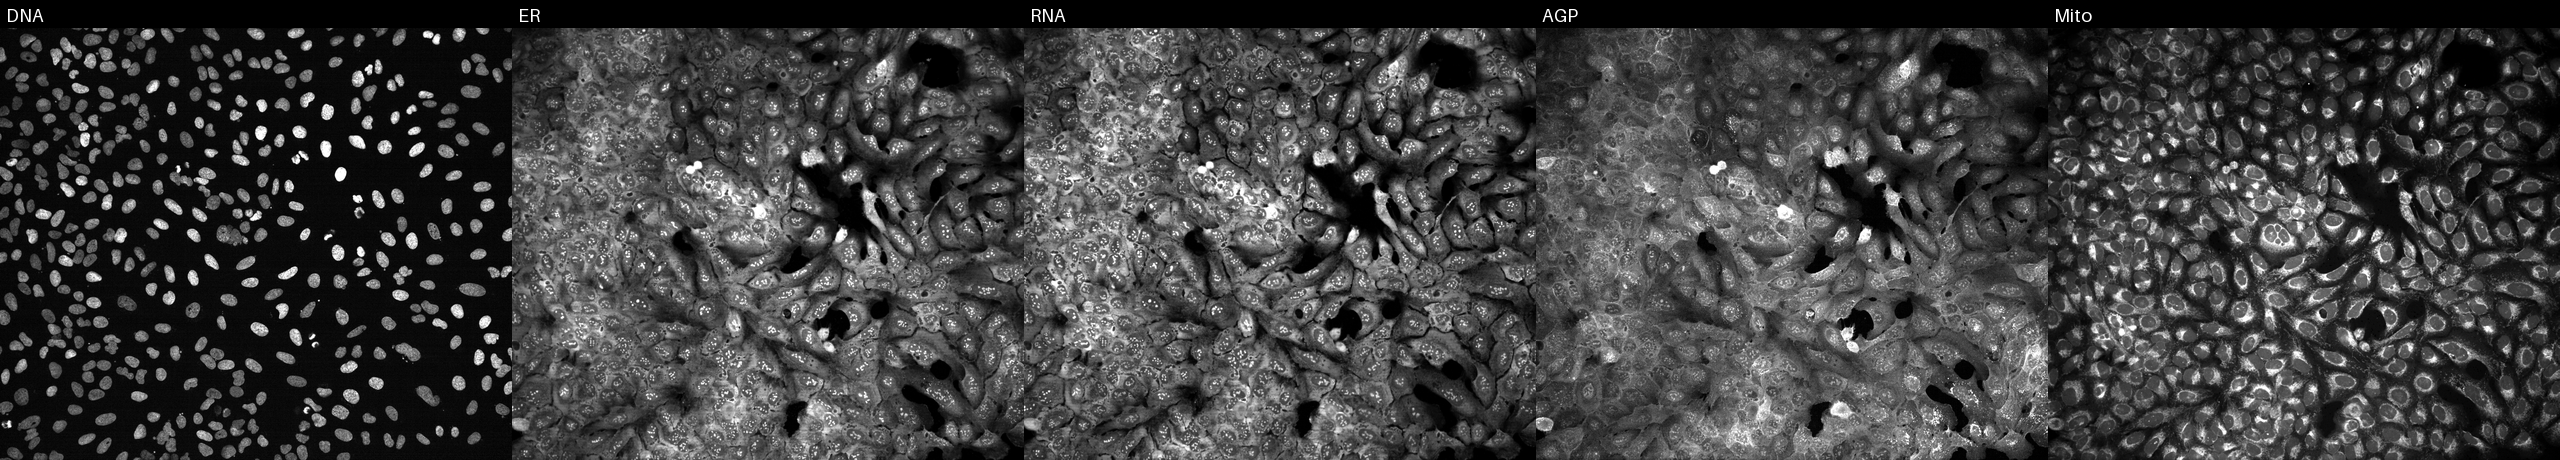
Panels show, left to right, DNA (nuclei); ER (endoplasmic reticulum); RNA (nucleoli and cytoplasmic RNA); AGP (actin cytoskeleton, Golgi, and plasma membrane); Mito (mitochondria). U2OS osteosarcoma cells following CRISPR knockout of DDX58 (JUMP id JCP2022_801752). Cell Painting assay, JUMP-CP dataset.